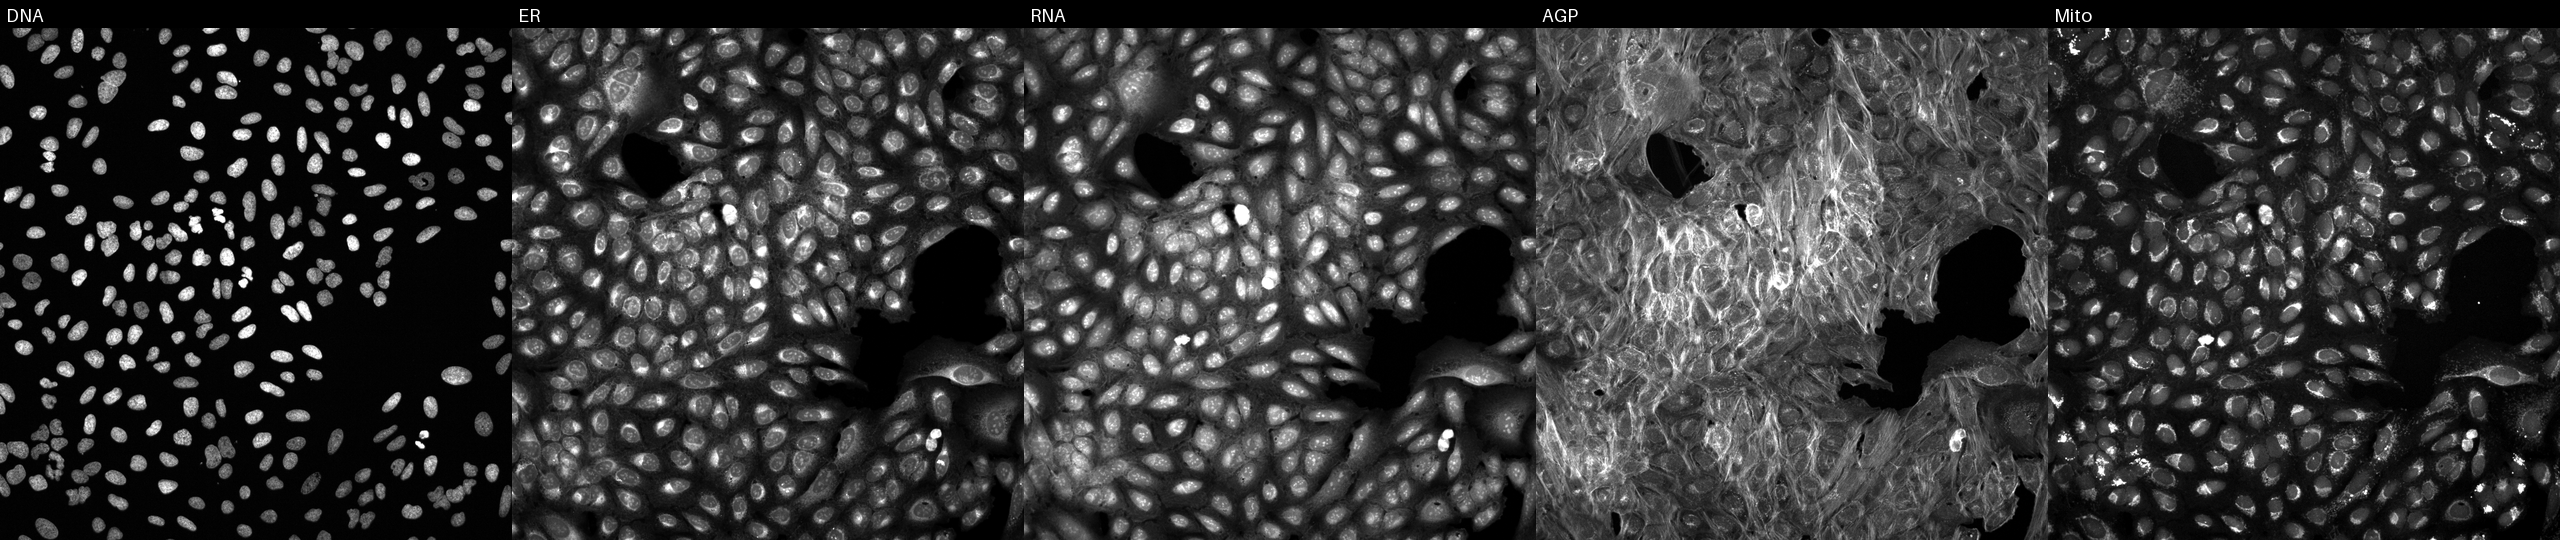
High-content fluorescence microscopy (Cell Painting). Cell line: U2OS. Perturbation: perturbed with a small-molecule compound (InChIKey NNRKJXAIMOFMDQ-UHFFFAOYSA-N) (JUMP id JCP2022_060187). From left to right: DNA, ER, RNA, AGP, and Mito. Source 6, plate 110000293083, well J11.